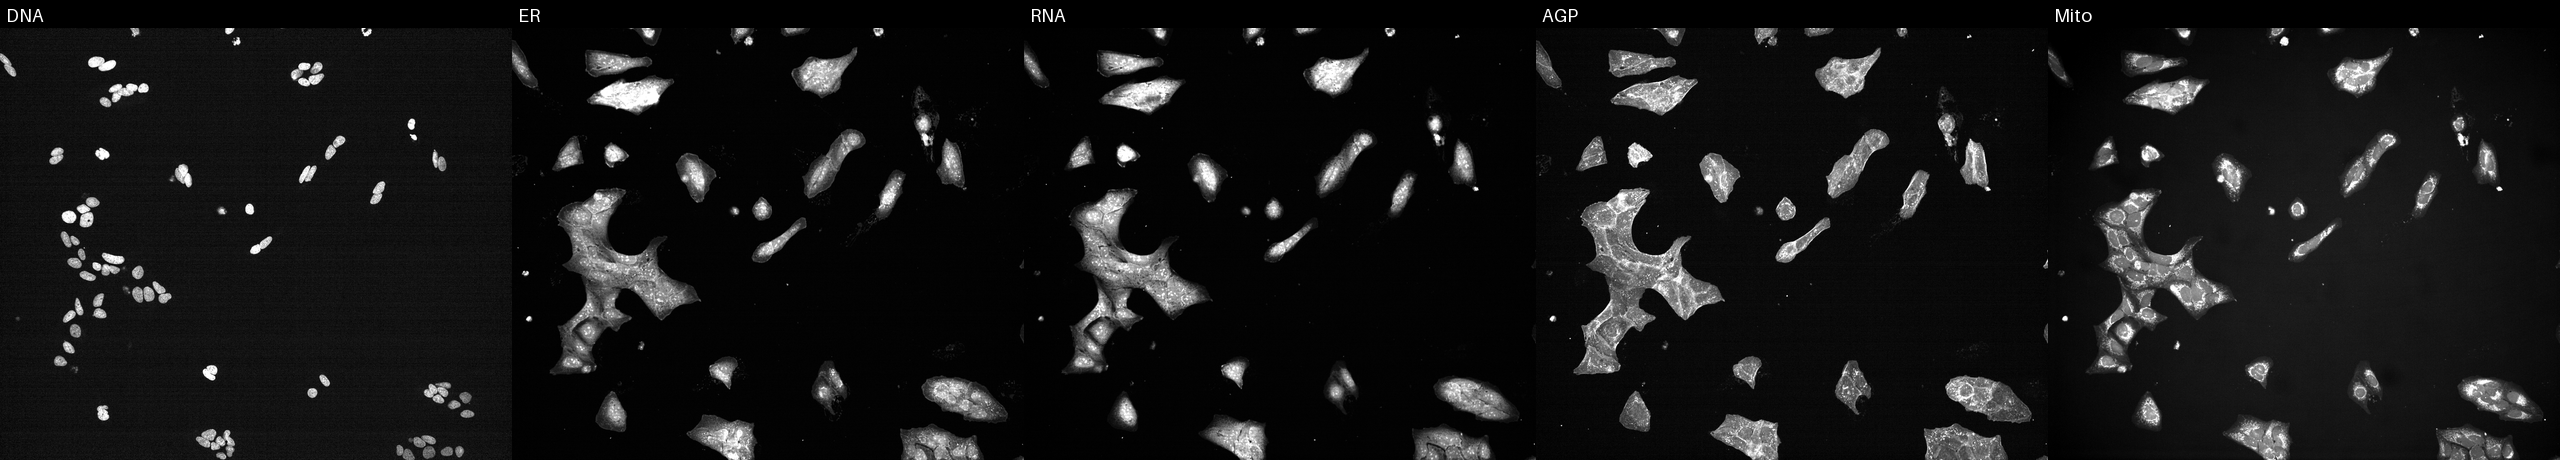
Five-channel Cell Painting image of U2OS cells exposed to a small-molecule compound (InChIKey ZWVZORIKUNOTCS-UHFFFAOYSA-N) [SMILES: Cc1cc(N2CCOCC2)cc2[nH]c(-c3c(NCC(O)c4cccc(Cl)c4)cc[nH]c3=O)nc12]. From left to right: DNA (nuclei); ER (endoplasmic reticulum); RNA (nucleoli and cytoplasmic RNA); AGP (actin cytoskeleton, Golgi, and plasma membrane); Mito (mitochondria).